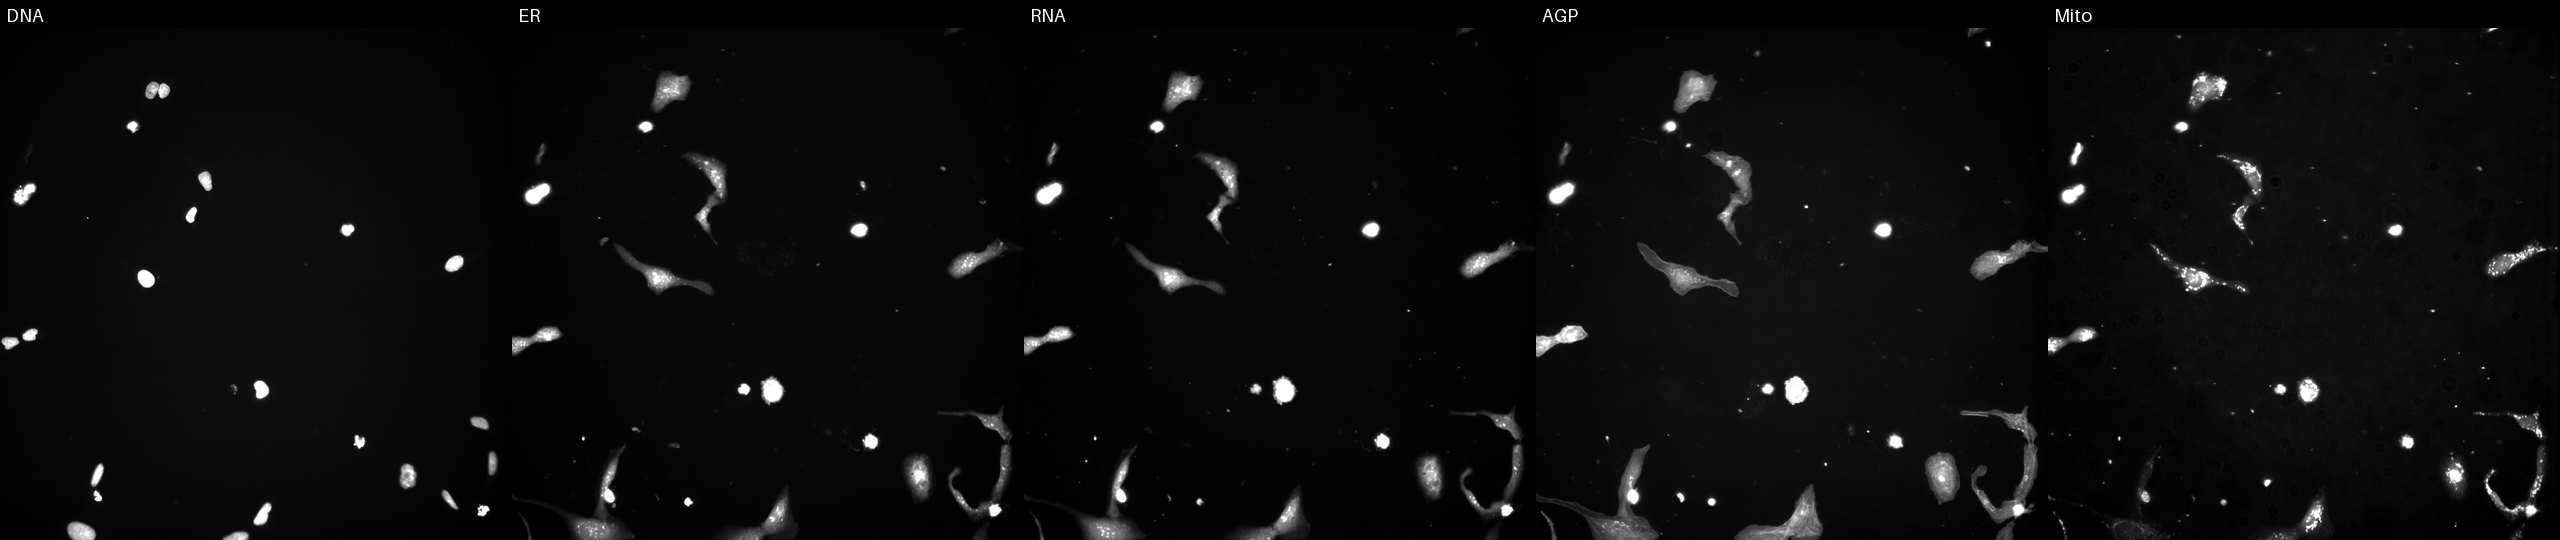
JUMP Cell Painting — TARGET2 plate. U2OS cells exposed to a small-molecule compound (JUMP id JCP2022_033400). Panels show, left to right, DNA, ER, RNA, AGP, and Mito.